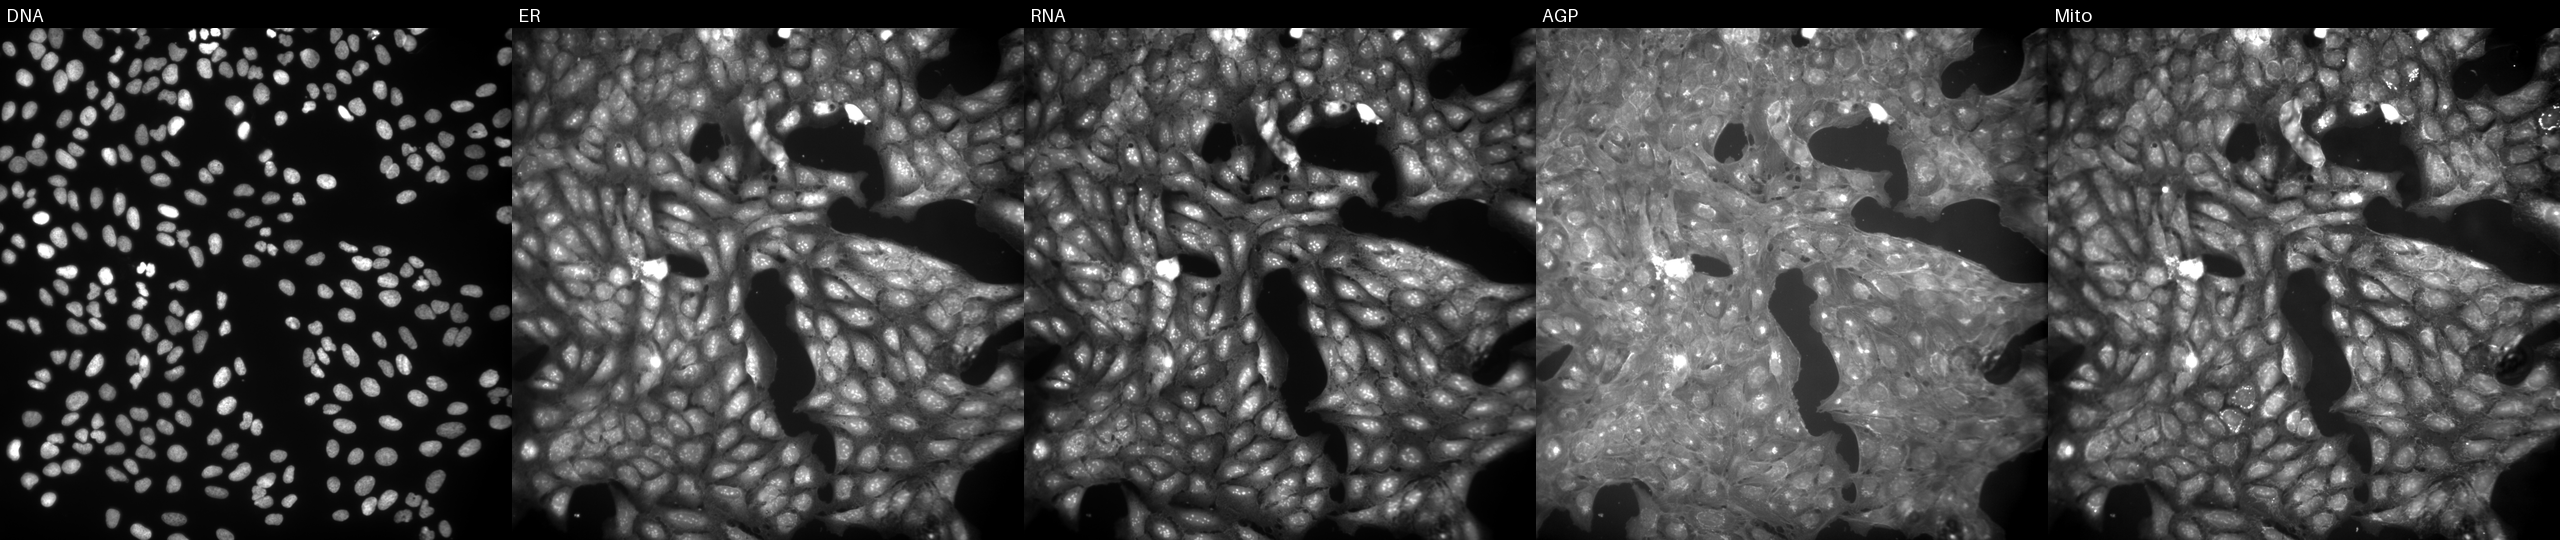
Channels (left→right): DNA, ER, RNA, AGP, and Mito. U2OS osteosarcoma cells treated with a small-molecule compound. Cell Painting assay, JUMP-CP dataset. Source 9, plate GR00003382, well A44.